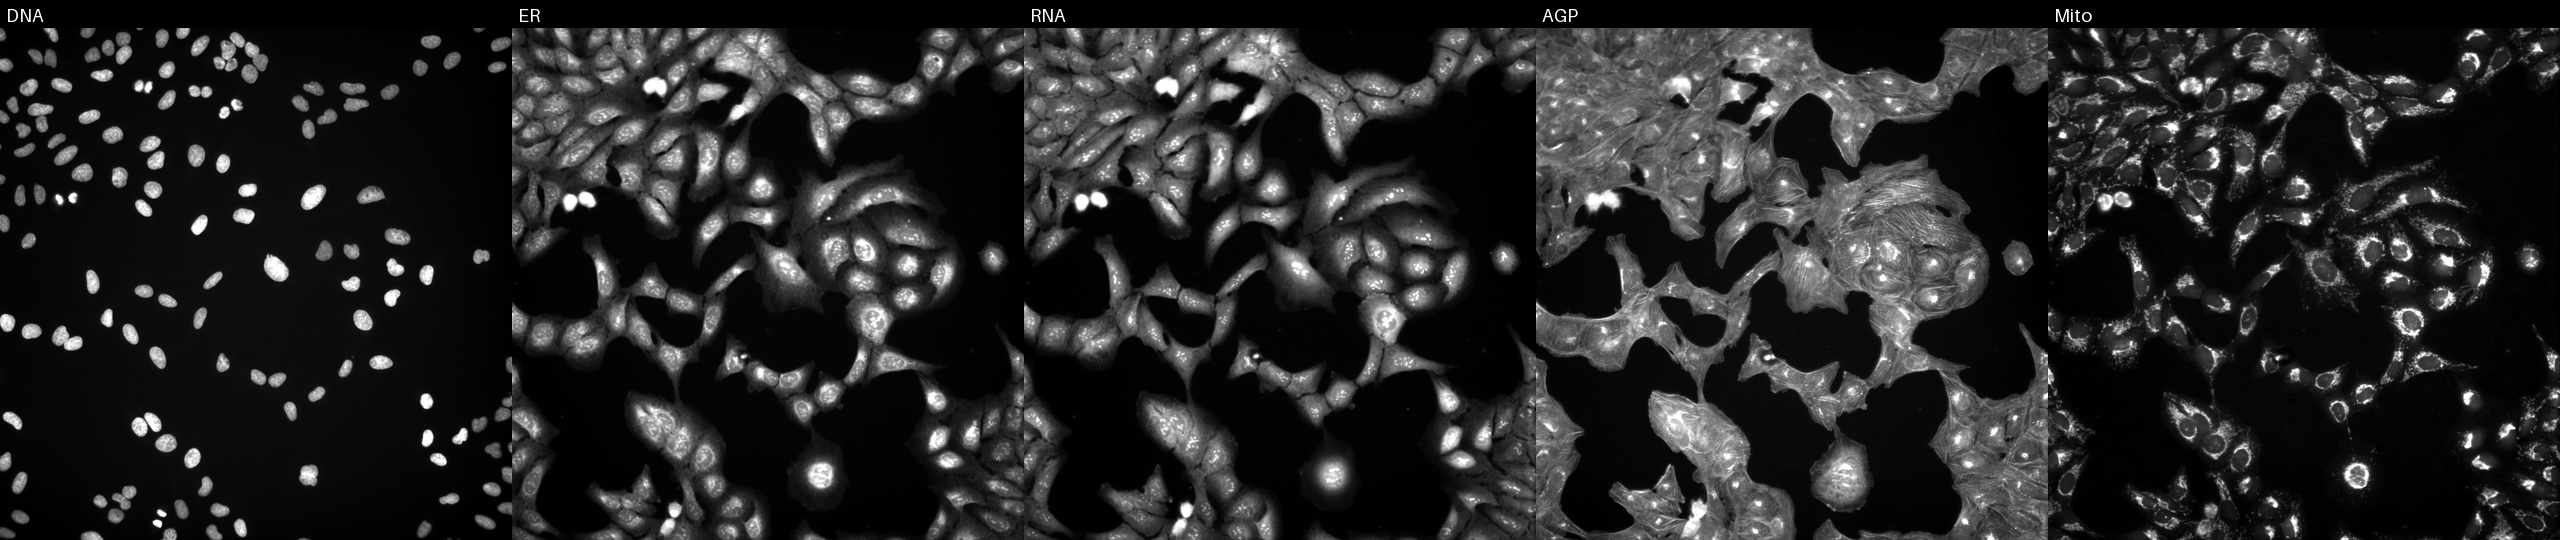
Five-channel Cell Painting image of U2OS cells treated with quinidine (positive-control compound) (JUMP id JCP2022_050797). The five panels, left to right, show DNA (nuclei); ER (endoplasmic reticulum); RNA (nucleoli and cytoplasmic RNA); AGP (actin cytoskeleton, Golgi, and plasma membrane); Mito (mitochondria). Source 3, plate JCPQC051, well H12.